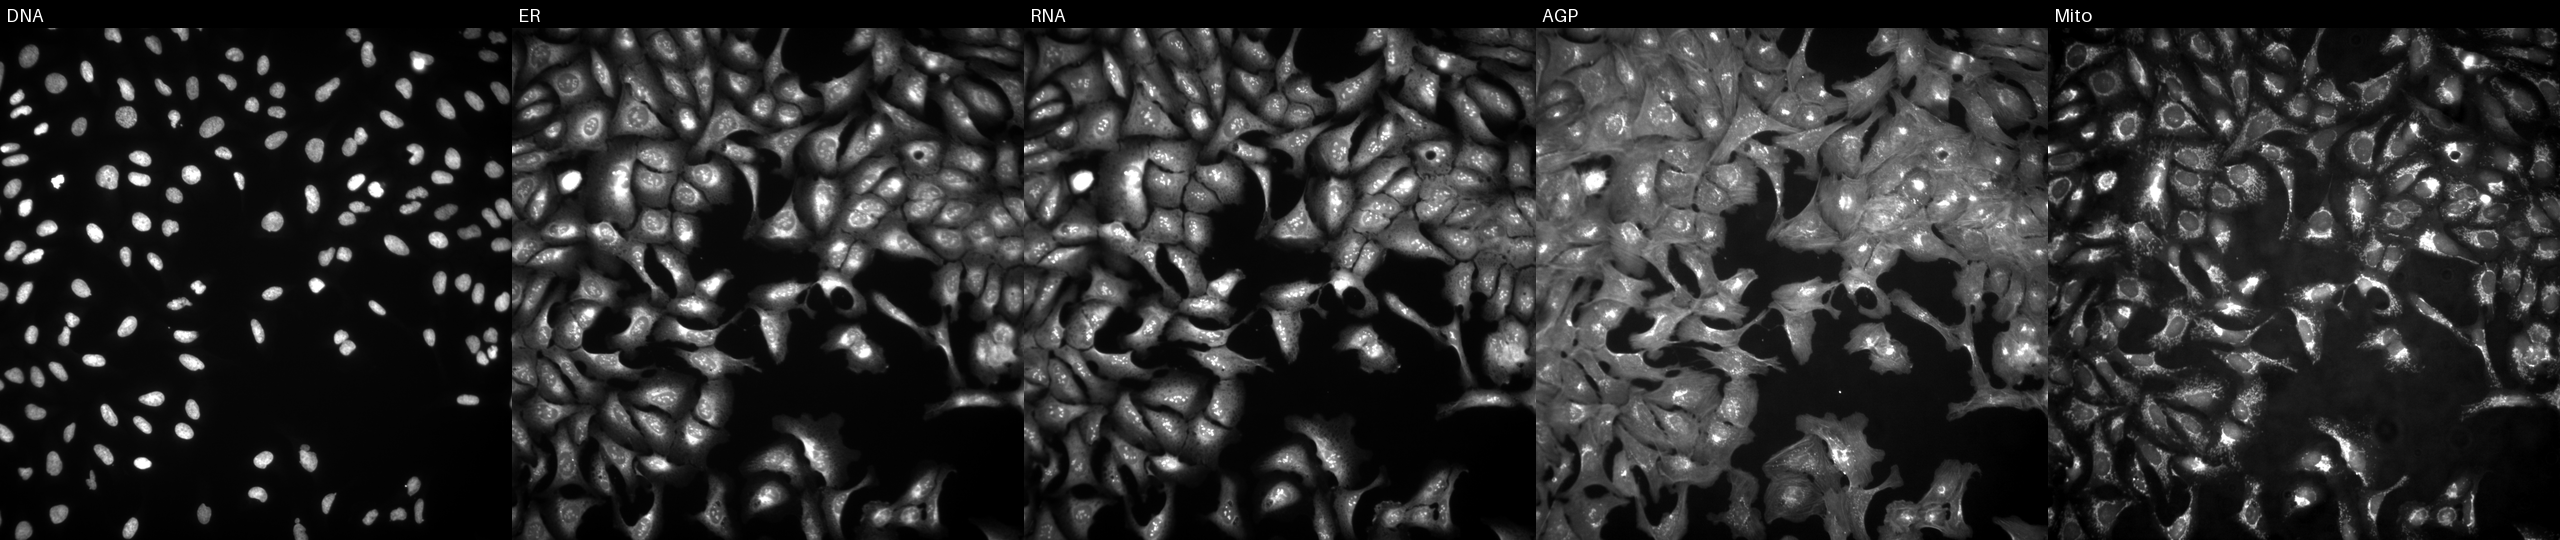
This image strip shows the five Cell Painting channels for a single field of U2OS cells with EXOG overexpressed (ORF) (JUMP id JCP2022_910665). Panels show, left to right, Hoechst 33342, concanavalin A, SYTO 14, phalloidin and WGA, MitoTracker. Source 4, plate BR00123509, well K22.